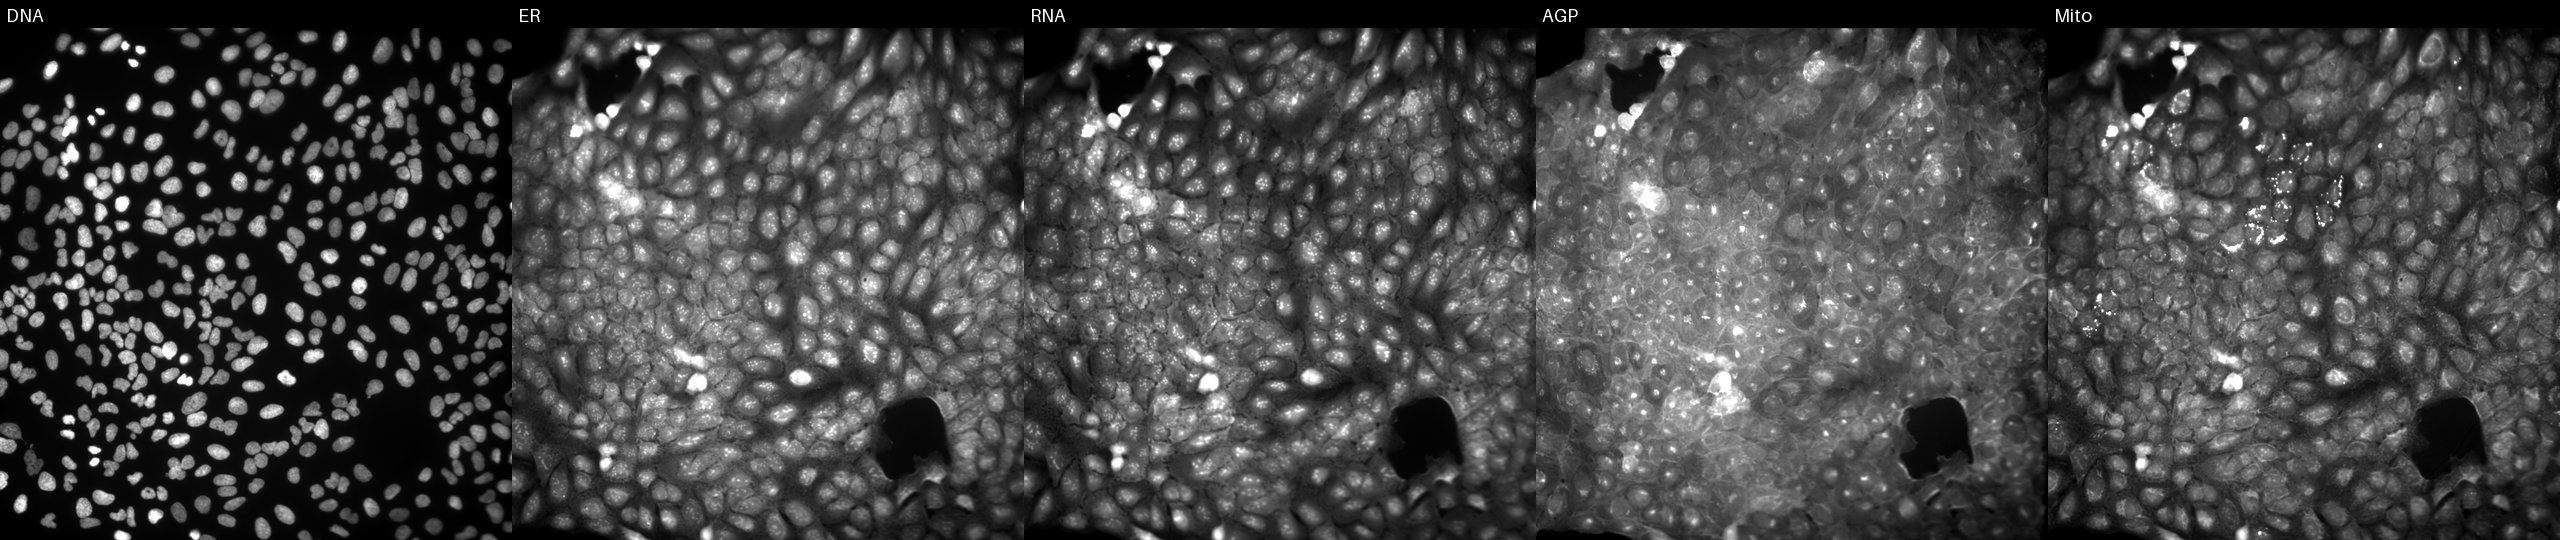
JUMP Cell Painting — COMPOUND plate. U2OS cells treated with a small-molecule compound (InChIKey YHVRQPXORKMKEG-UHFFFAOYSA-N) (JUMP id JCP2022_108544). From left to right: DNA, ER, RNA, AGP, and Mito.